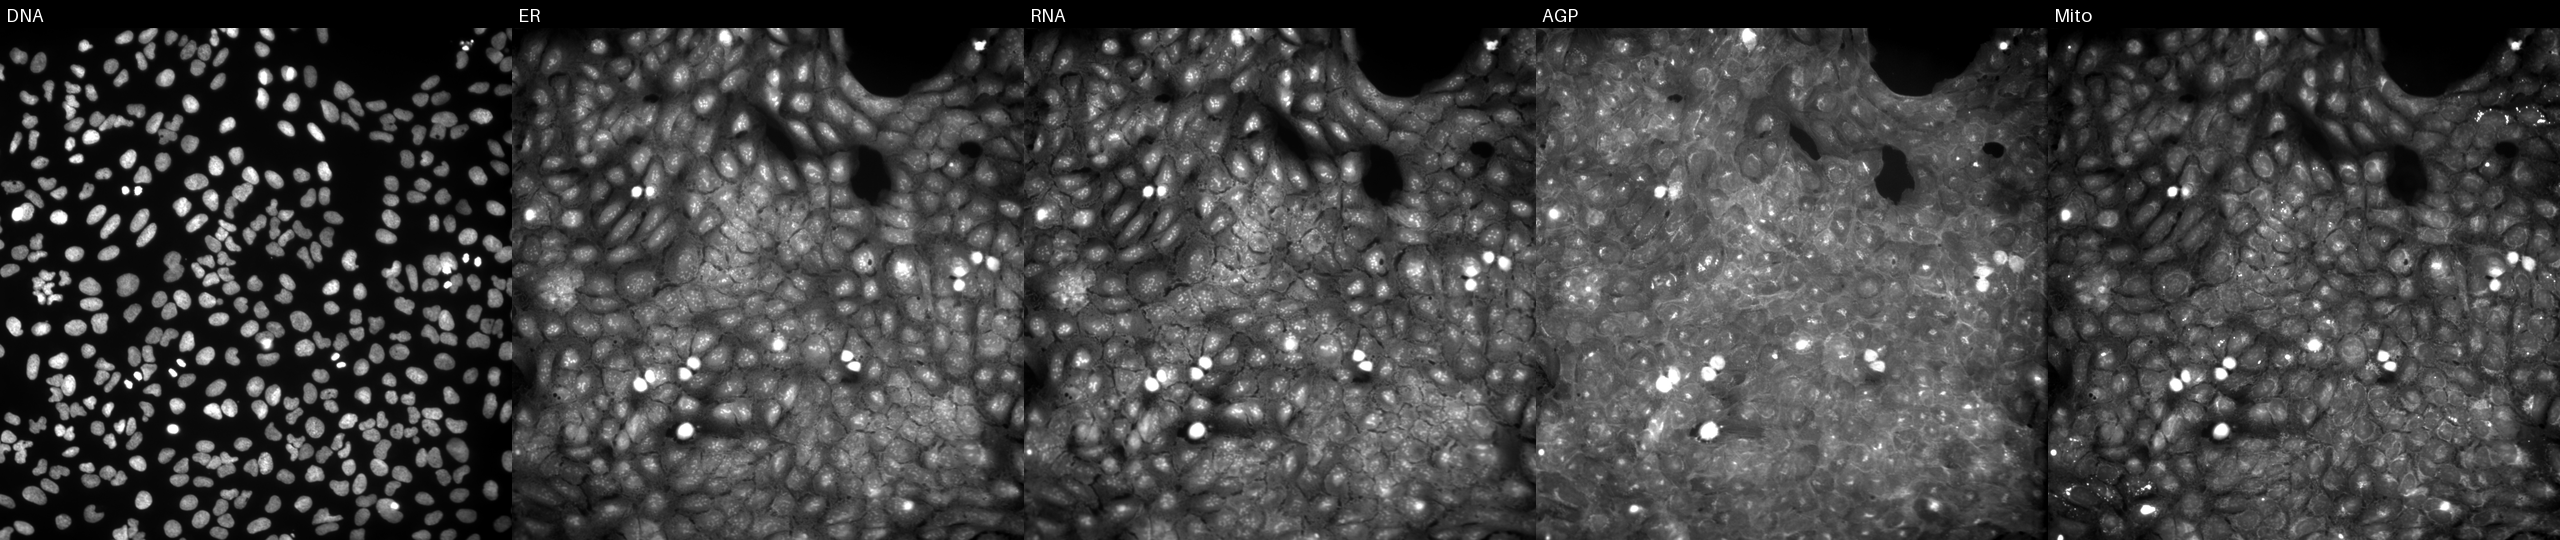
U2OS cells, Cell Painting assay, treated with aloxistatin (positive-control compound) (JUMP id JCP2022_085227). Channels (left→right): DNA (nuclei); ER (endoplasmic reticulum); RNA (nucleoli and cytoplasmic RNA); AGP (actin cytoskeleton, Golgi, and plasma membrane); Mito (mitochondria). Each panel is percentile-stretched 16-bit fluorescence. Source 9, plate GR00003381, well Y25.